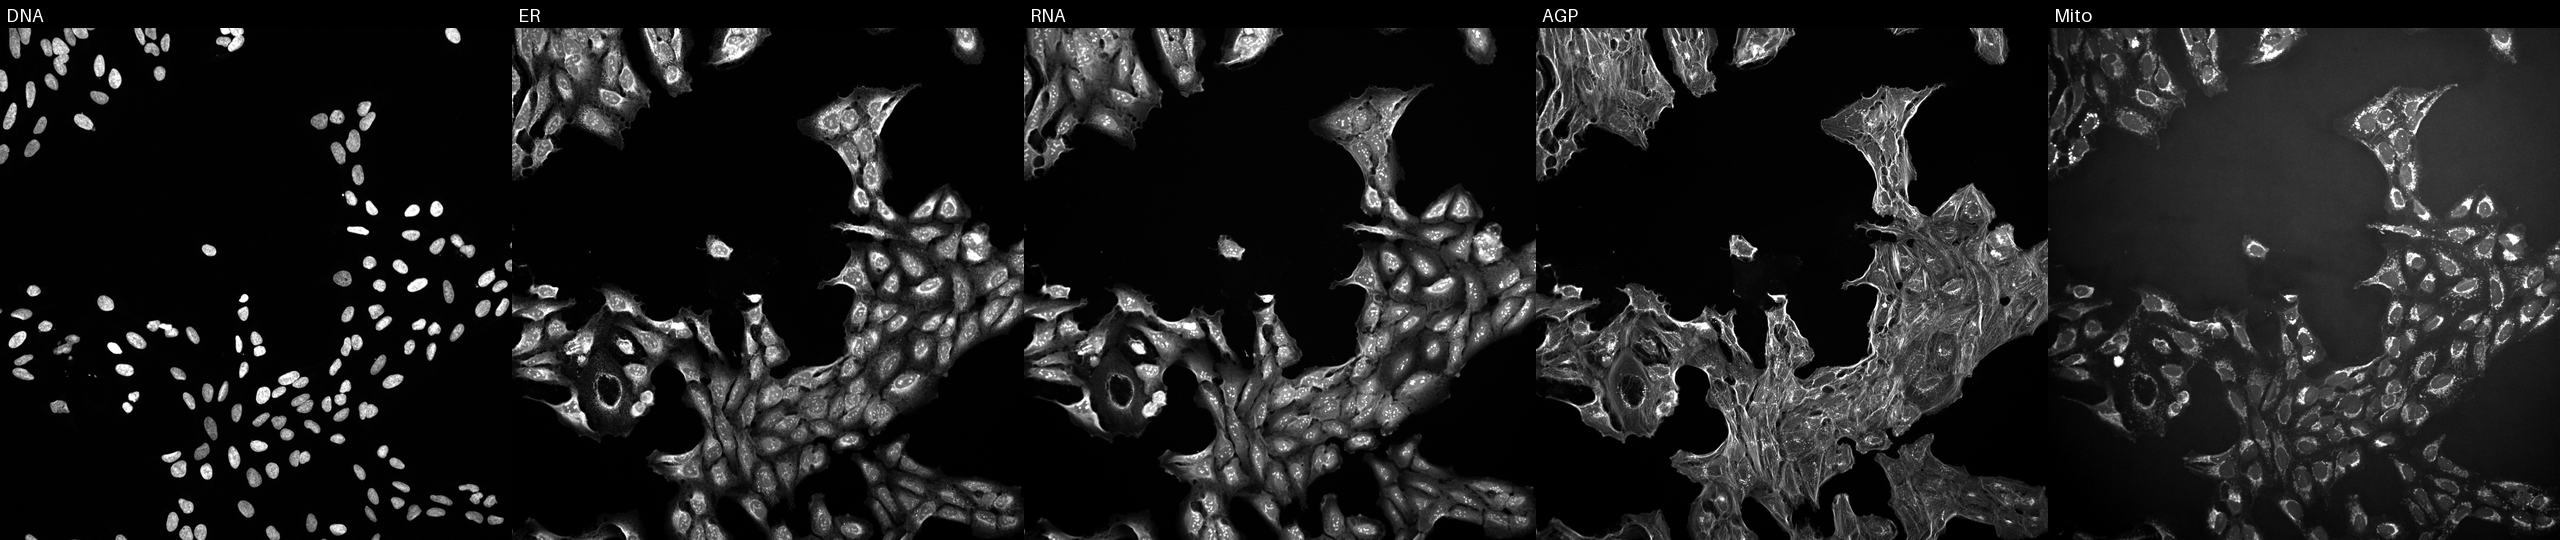
High-content fluorescence microscopy (Cell Painting). Cell line: U2OS. Perturbation: exposed to a small-molecule compound (InChIKey DMWVGXGXHPOEPT-UHFFFAOYSA-N). From left to right: DNA, ER, RNA, AGP, and Mito. Source 10, plate Dest210727-153003, well E02.